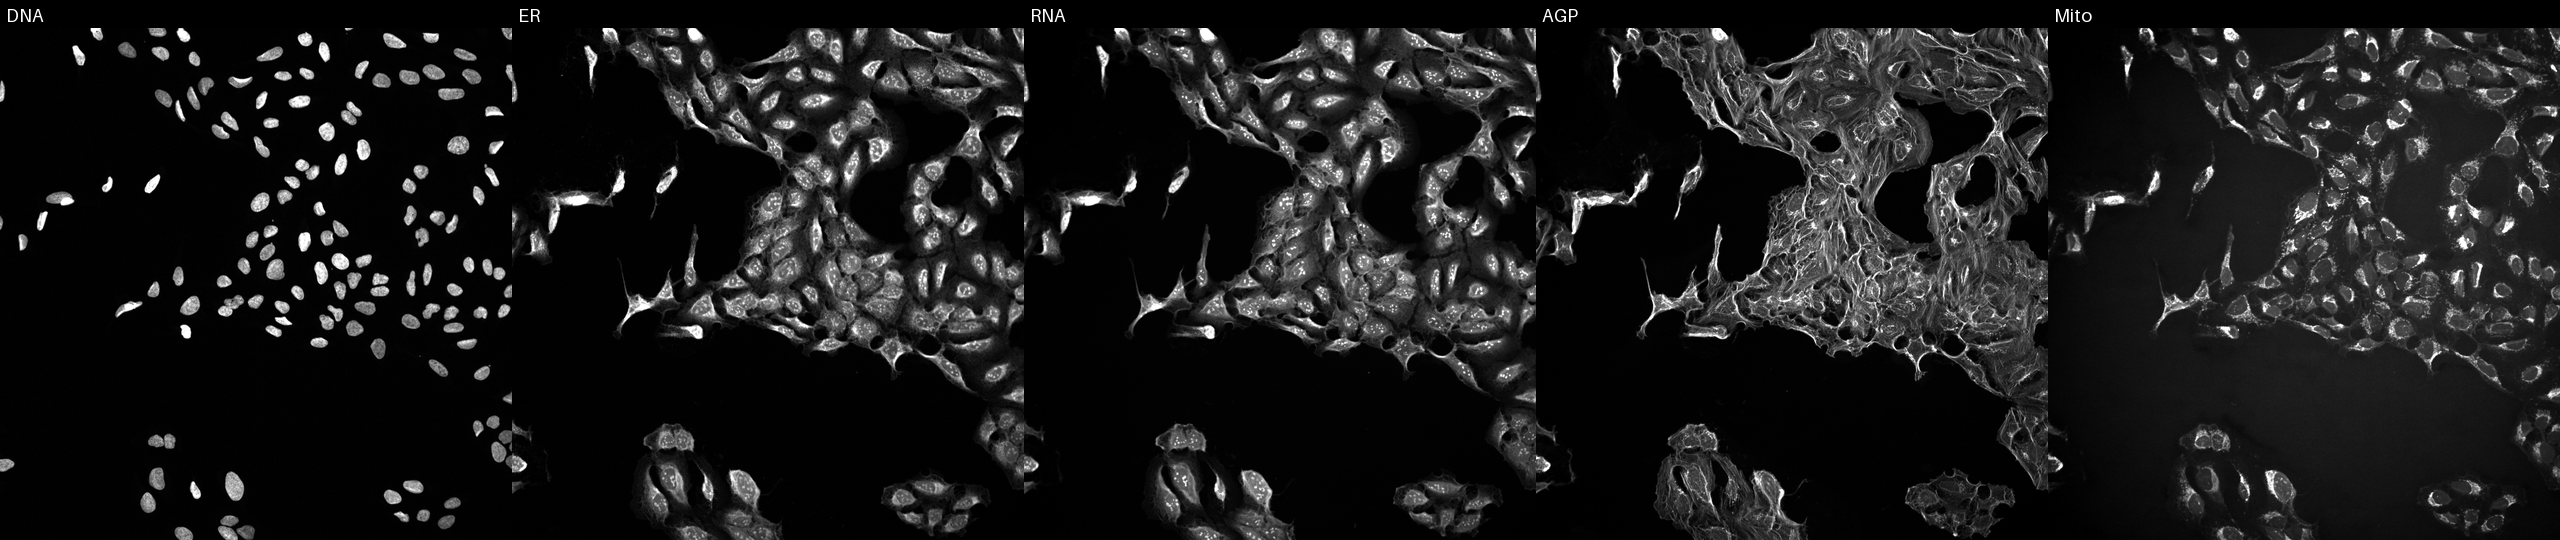
This image strip shows the five Cell Painting channels for a single field of U2OS cells exposed to a small-molecule compound (InChIKey JDKKNQACNITFEA-UHFFFAOYSA-N) (JUMP id JCP2022_039047). Panels show, left to right, Hoechst 33342, concanavalin A, SYTO 14, phalloidin and WGA, MitoTracker.